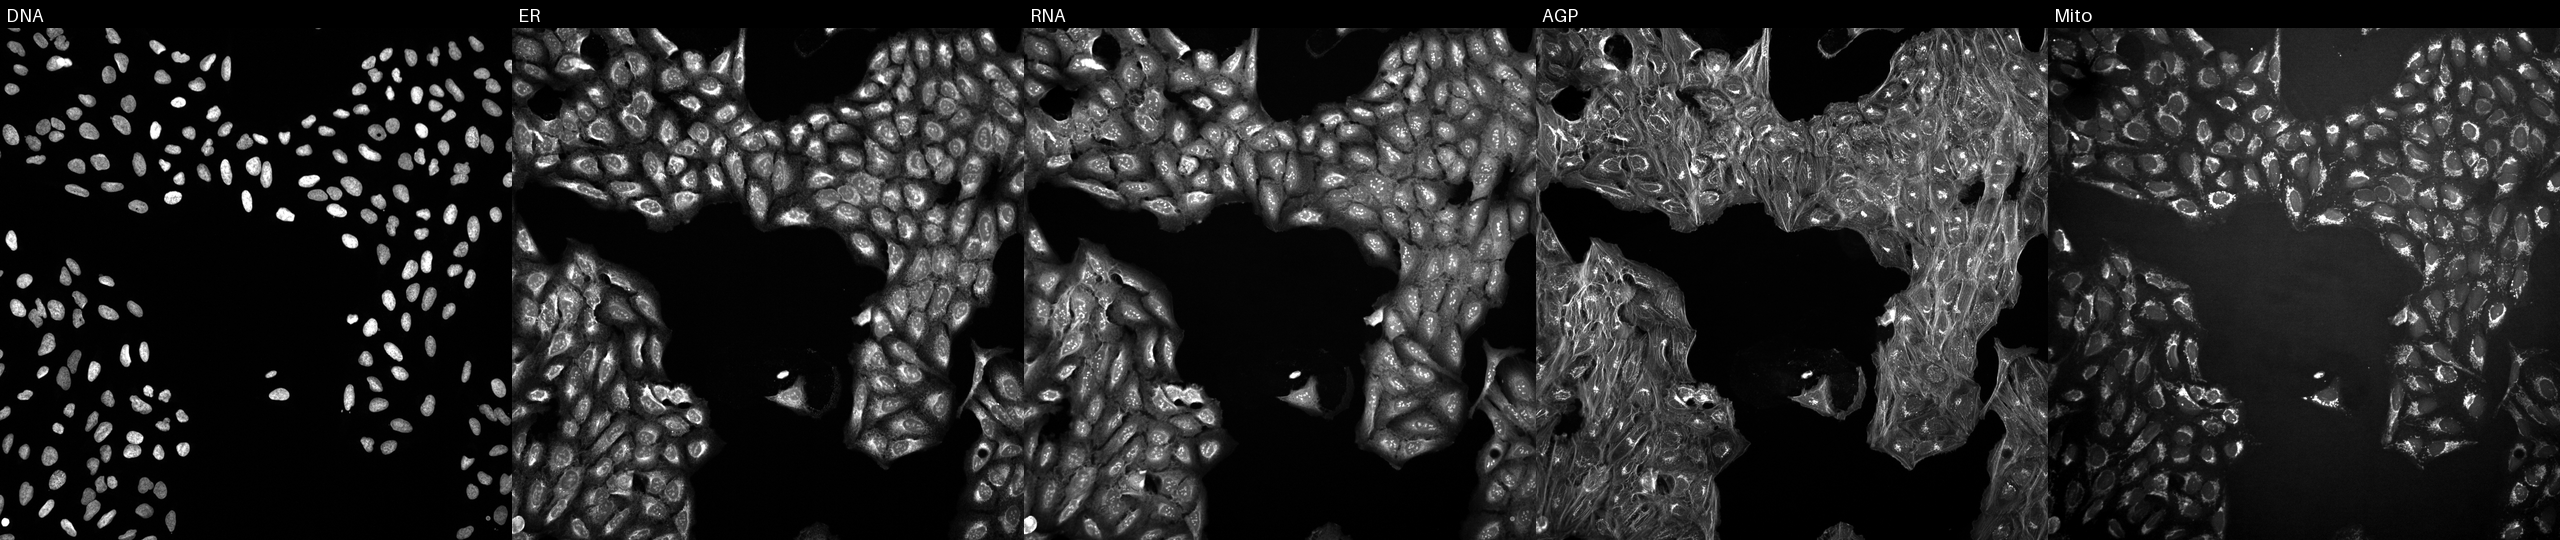
The five panels, left to right, show DNA (nuclei); ER (endoplasmic reticulum); RNA (nucleoli and cytoplasmic RNA); AGP (actin cytoskeleton, Golgi, and plasma membrane); Mito (mitochondria). U2OS osteosarcoma cells perturbed with a small-molecule compound (JUMP id JCP2022_020410). Cell Painting assay, JUMP-CP dataset. Source 10, plate Dest210531-152324, well G06.